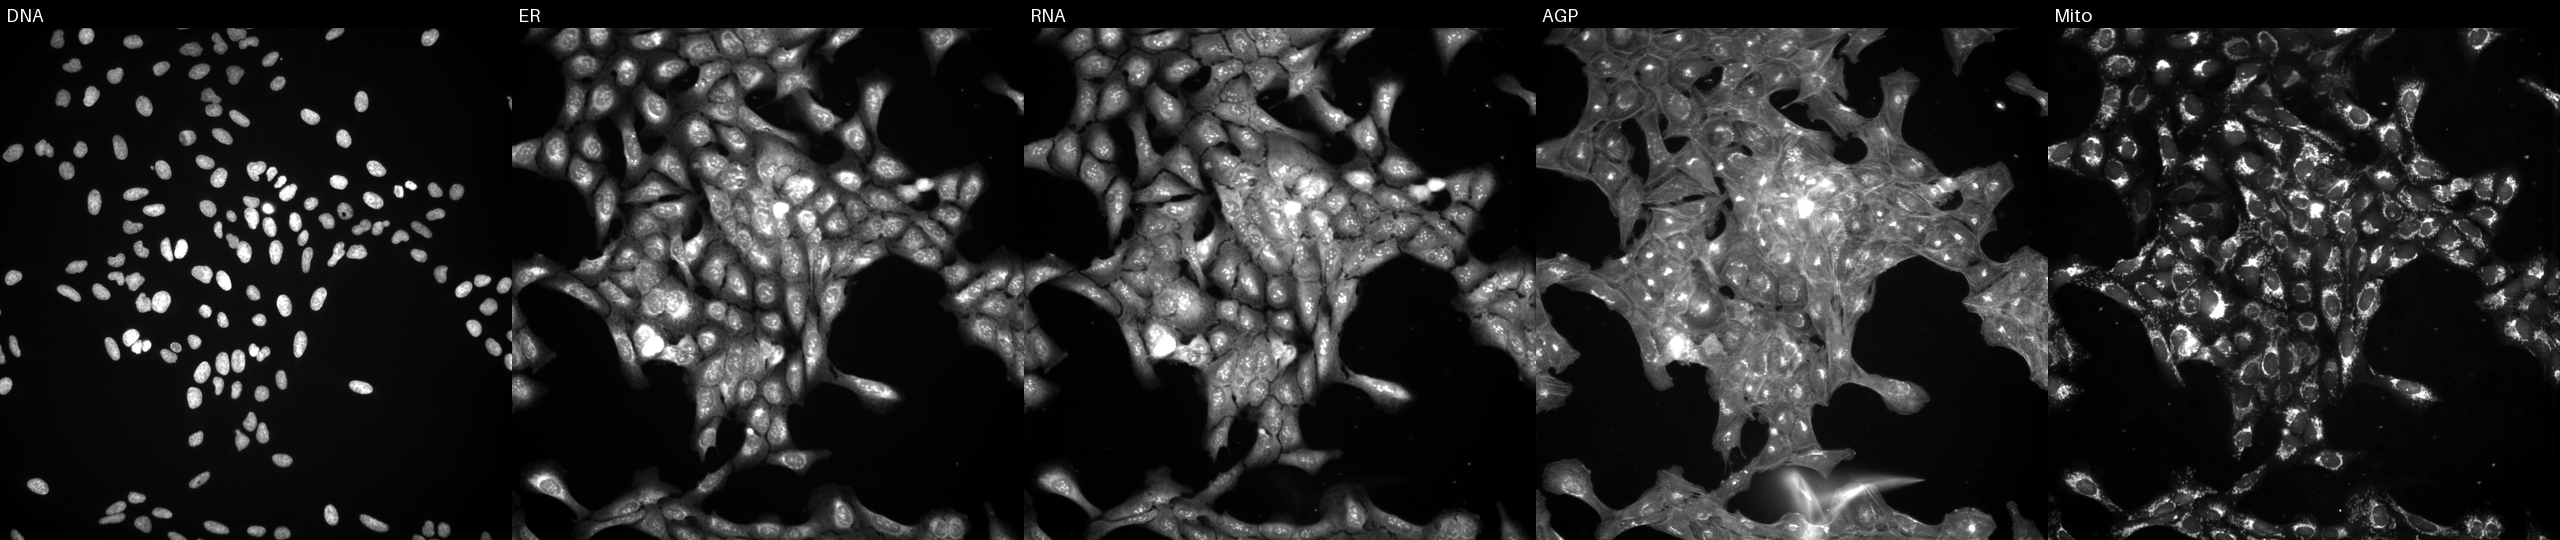
The five panels, left to right, show DNA, ER, RNA, AGP, and Mito. U2OS osteosarcoma cells perturbed with a small-molecule compound. Cell Painting assay, JUMP-CP dataset. Source 3, plate BR5867a3, well I14.